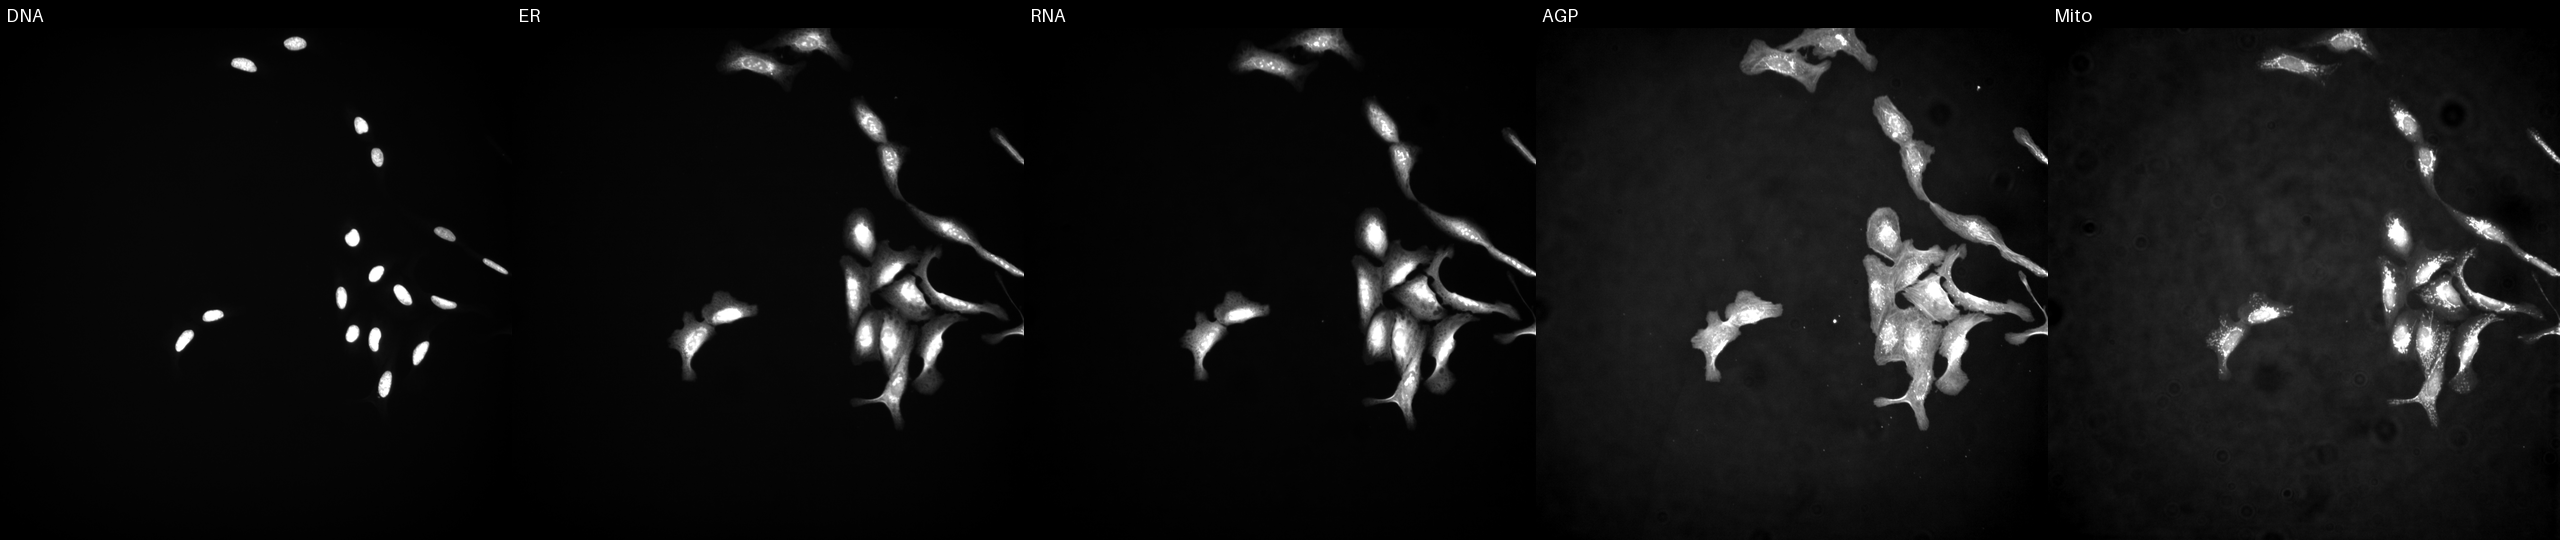
JUMP Cell Painting — ORF plate. U2OS cells with MATK overexpressed (ORF) (JUMP id JCP2022_913721). Channels (left→right): DNA (nuclei); ER (endoplasmic reticulum); RNA (nucleoli and cytoplasmic RNA); AGP (actin cytoskeleton, Golgi, and plasma membrane); Mito (mitochondria).